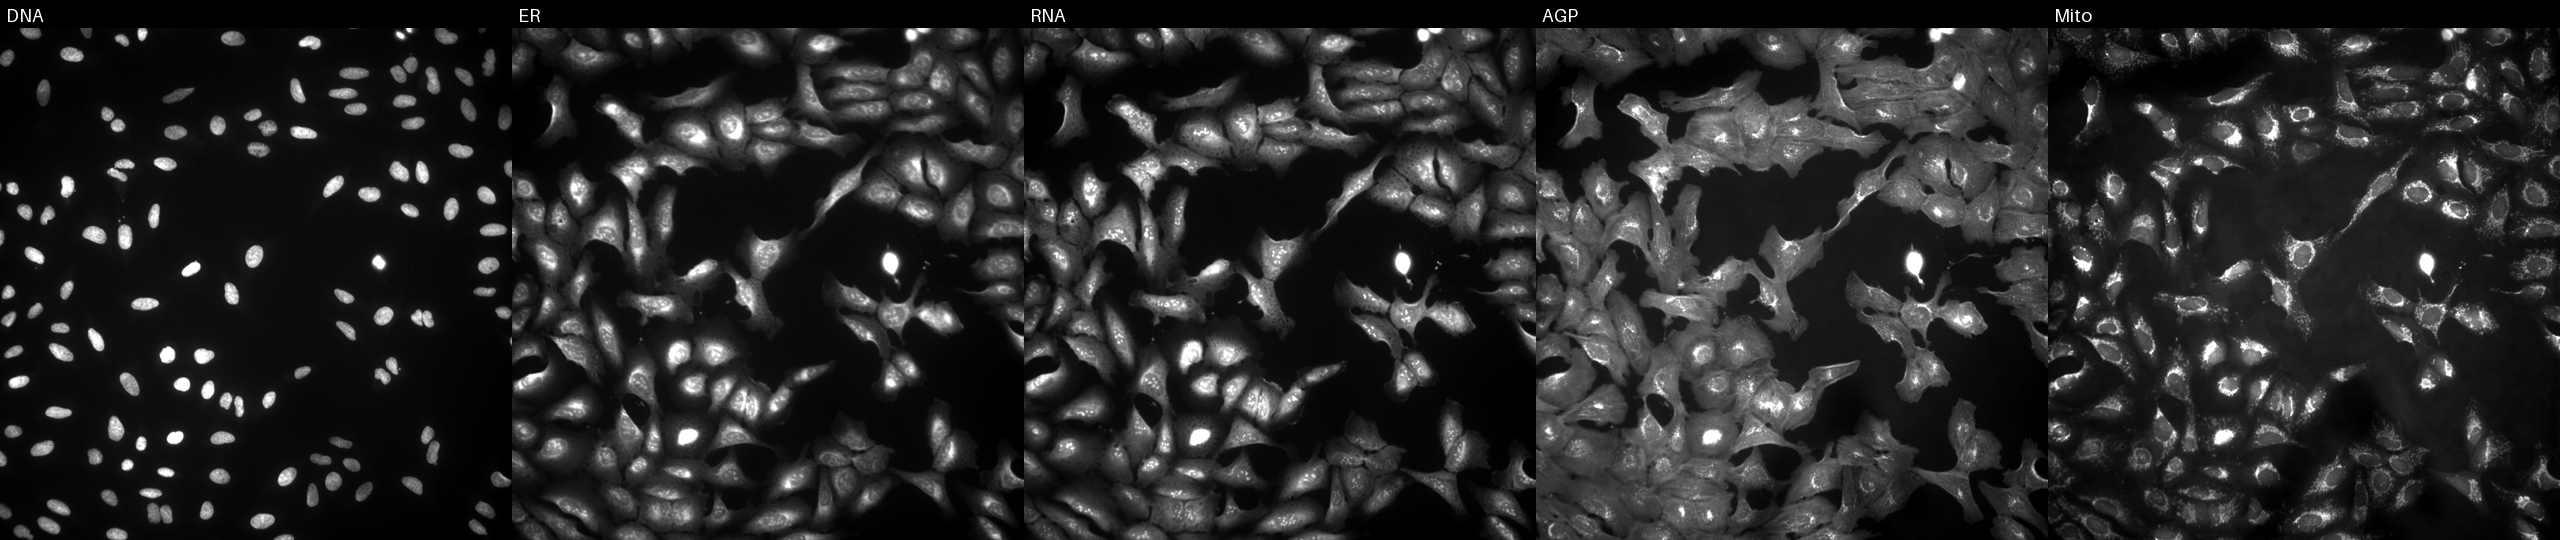
Five-channel Cell Painting image of U2OS cells overexpressing NLGN3 via ORF transduction. Panels show, left to right, Hoechst 33342, concanavalin A, SYTO 14, phalloidin and WGA, MitoTracker.